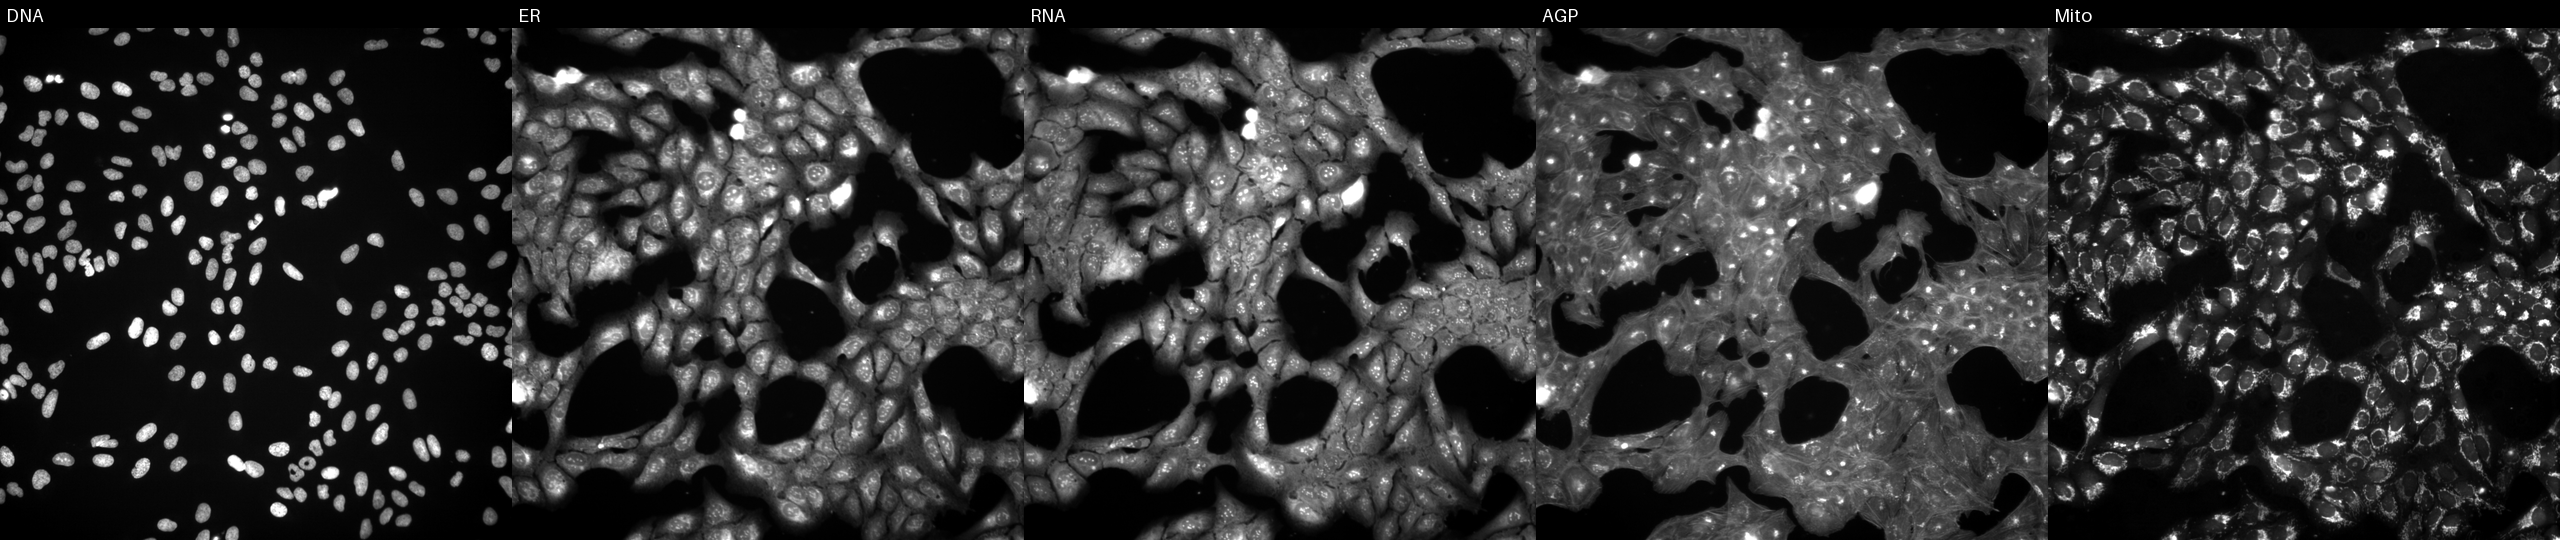
From left to right: DNA, ER, RNA, AGP, and Mito. U2OS osteosarcoma cells treated with a small-molecule compound (InChIKey FFPWMHTVRPZIQF-UHFFFAOYSA-N) (JUMP id JCP2022_020346). Cell Painting assay, JUMP-CP dataset.